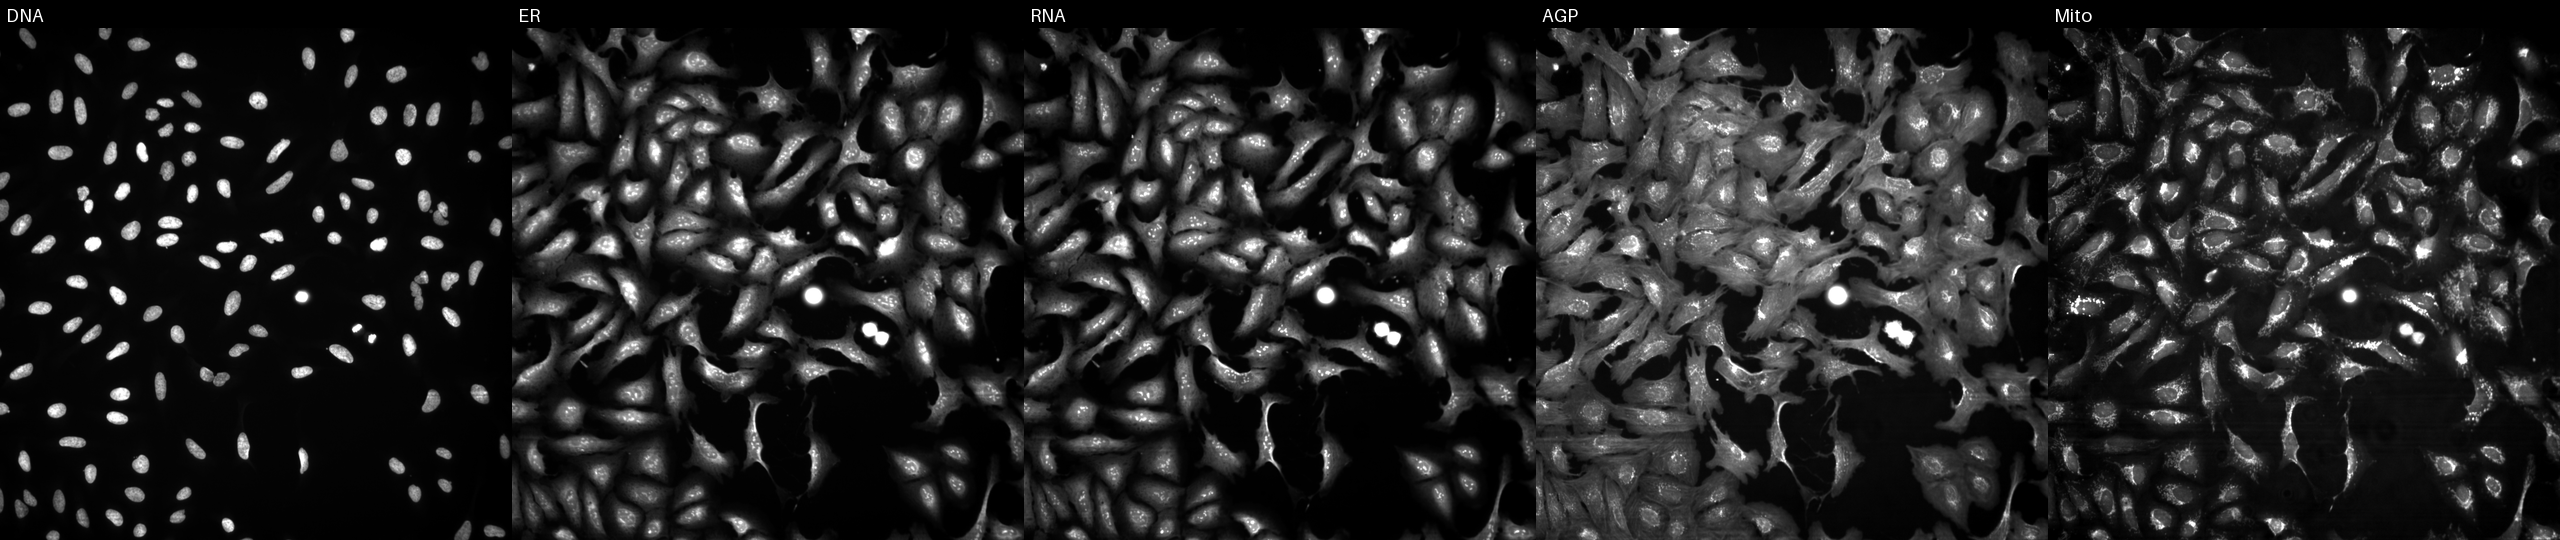
From left to right: Hoechst 33342, concanavalin A, SYTO 14, phalloidin and WGA, MitoTracker. U2OS osteosarcoma cells with CSF1R overexpressed (ORF) (JUMP id JCP2022_913629). Cell Painting assay, JUMP-CP dataset. Source 4, plate BR00123945, well P05.